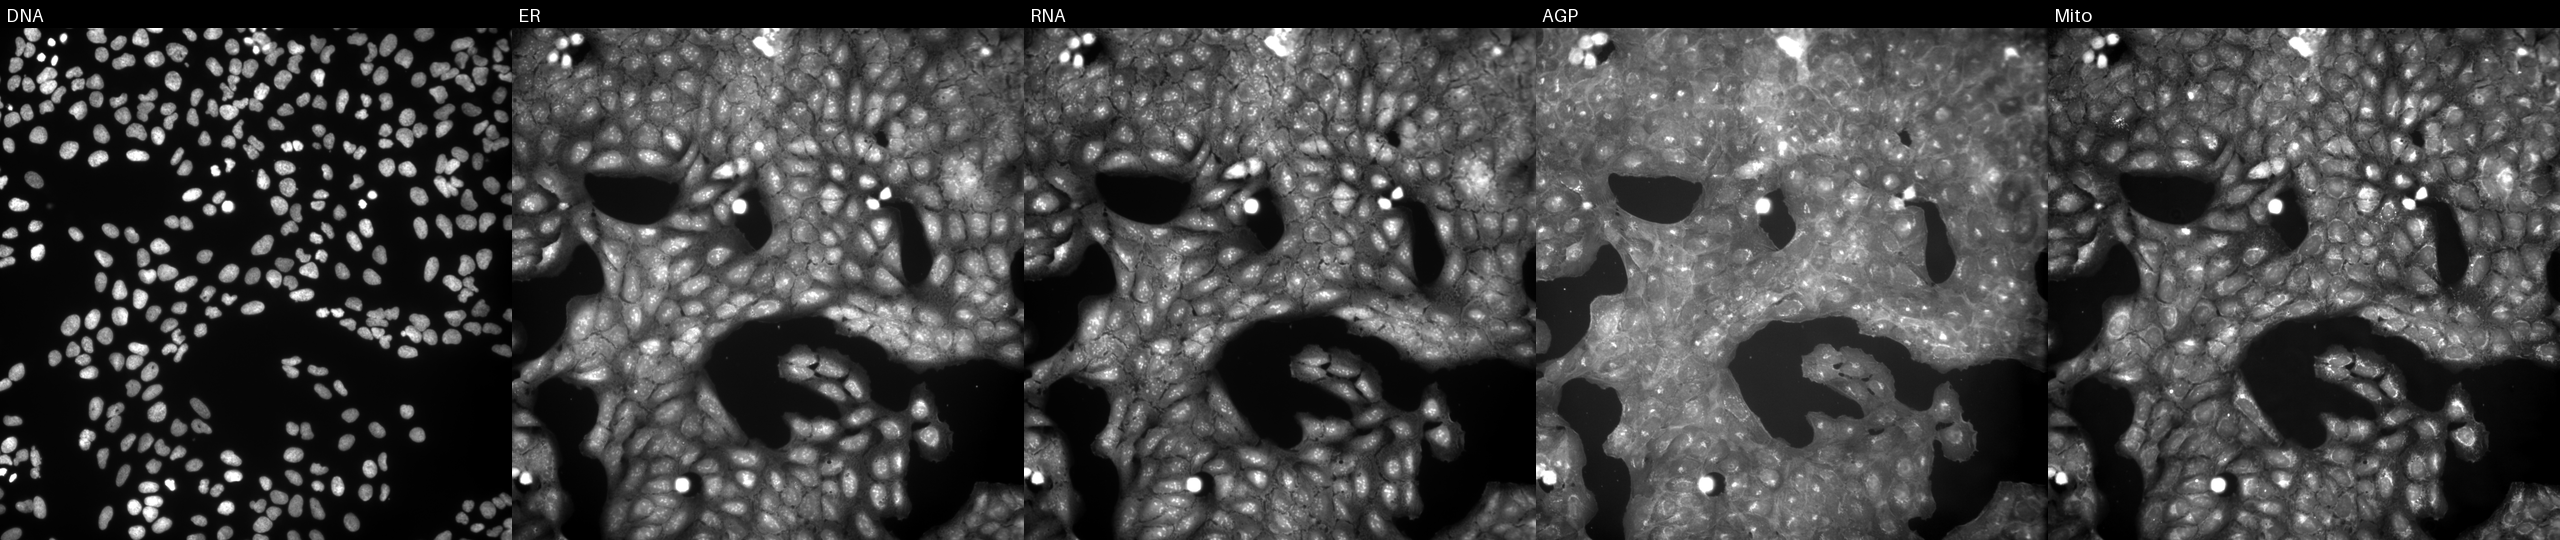
Five-channel Cell Painting image of U2OS cells exposed to a small-molecule compound (JUMP id JCP2022_082385). The five panels, left to right, show Hoechst 33342, concanavalin A, SYTO 14, phalloidin and WGA, MitoTracker.